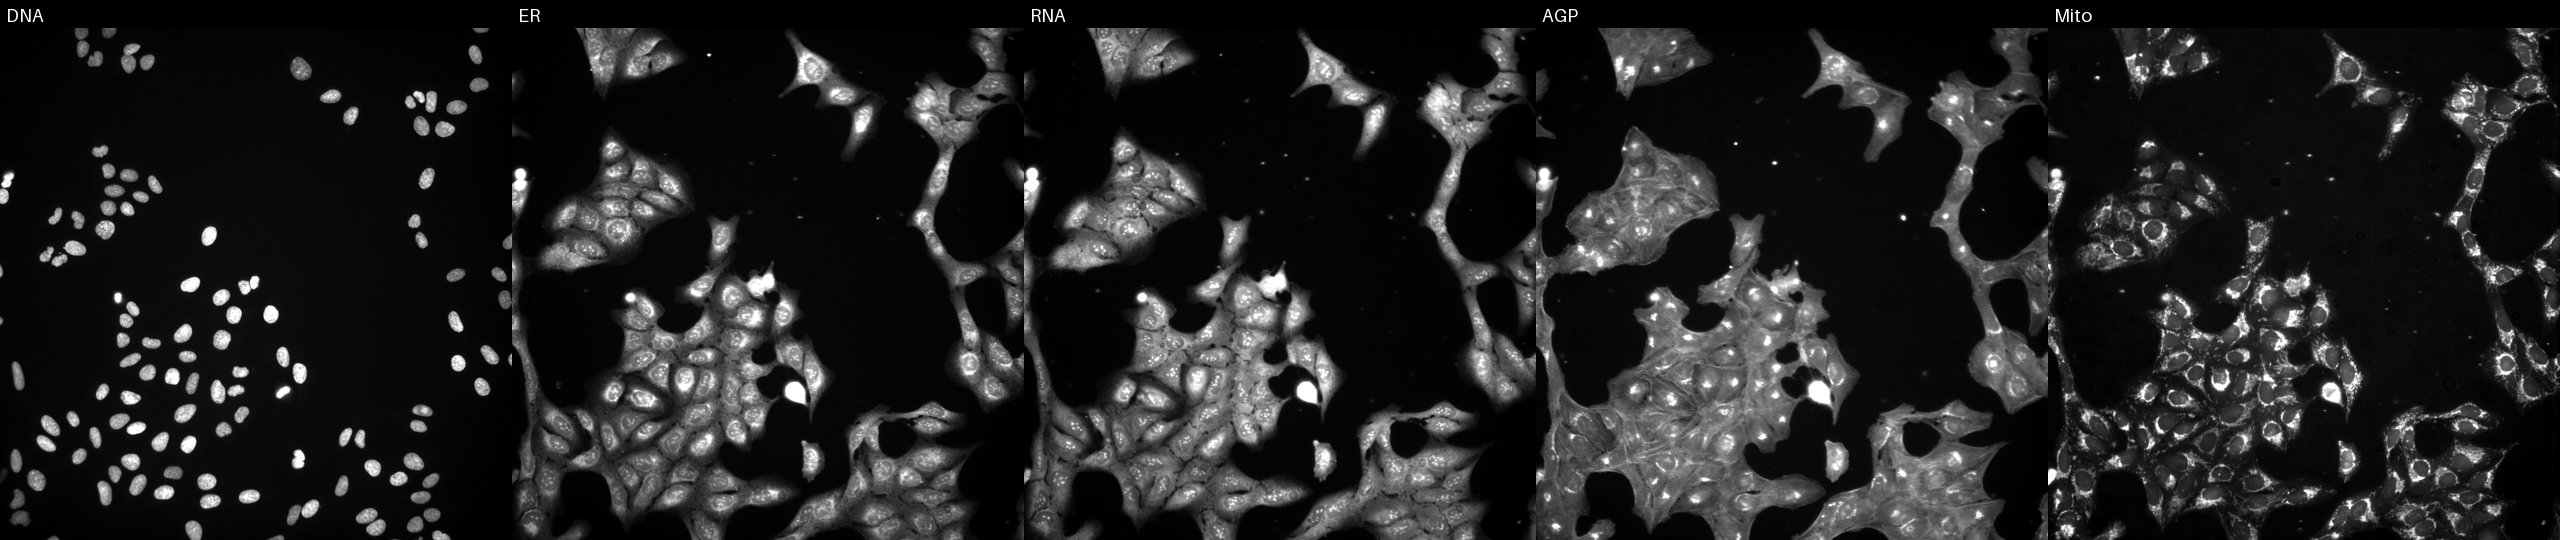
This image strip shows the five Cell Painting channels for a single field of U2OS cells exposed to a small-molecule compound (InChIKey HULPONUAINYLQQ-UHFFFAOYSA-N) [SMILES: CC=C(C)C(=O)OC1C(C)=CC23C(=O)C(=CC(CO)C(O)C12O)C1C(CC3C)C1(C)C]. From left to right: Hoechst 33342, concanavalin A, SYTO 14, phalloidin and WGA, MitoTracker. Source 3, plate JCPQC052, well I18.